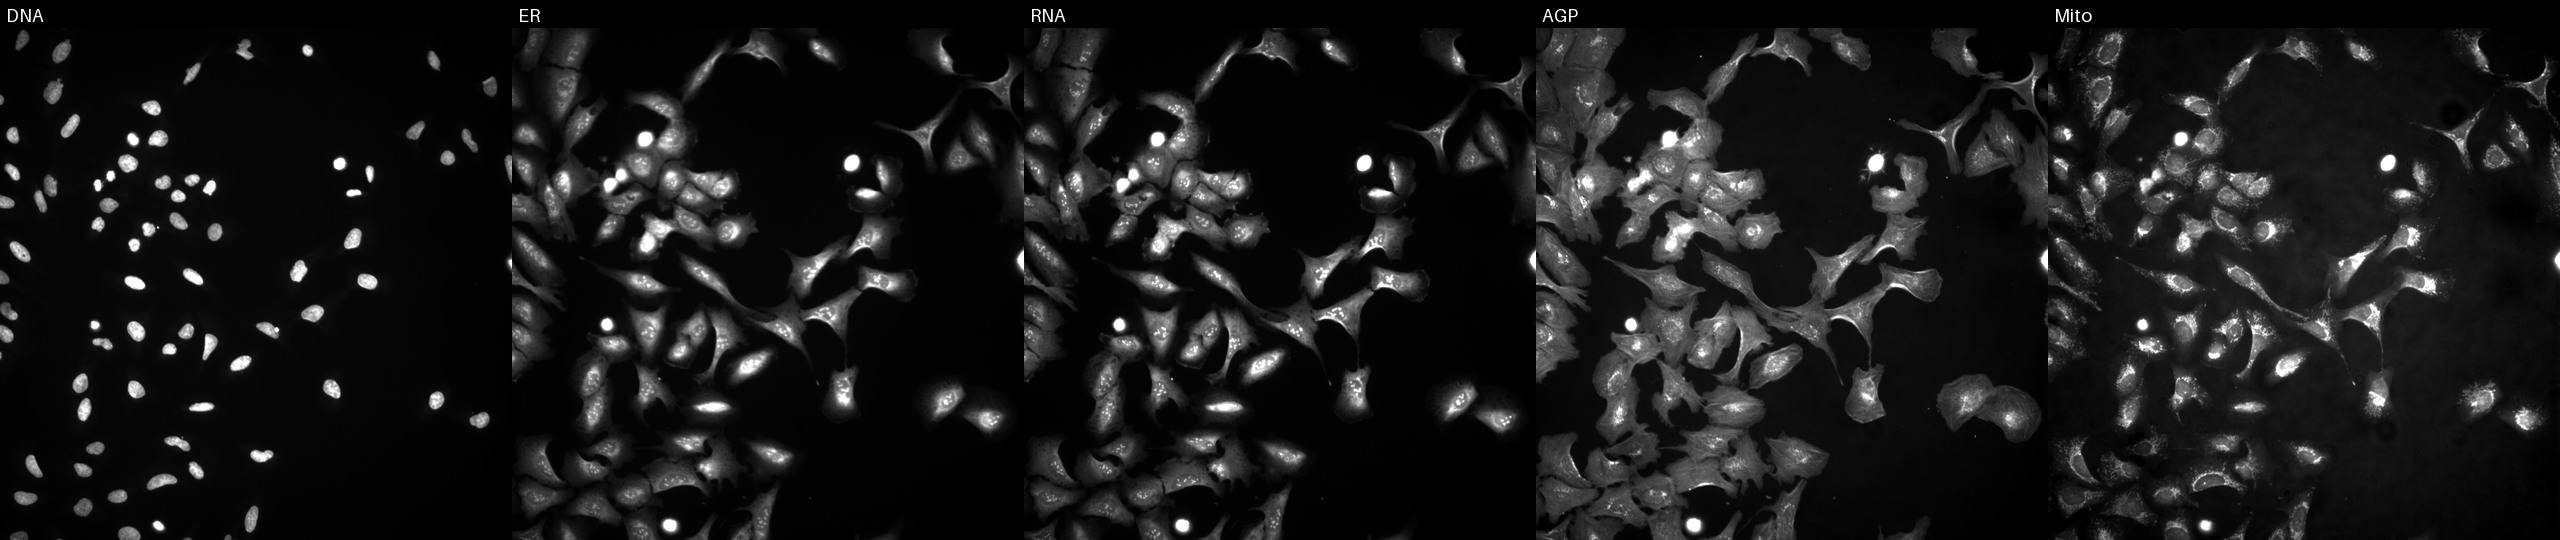
JUMP Cell Painting — ORF plate. U2OS cells overexpressing RBM15 via ORF transduction (JUMP id JCP2022_914939). Panels show, left to right, Hoechst 33342, concanavalin A, SYTO 14, phalloidin and WGA, MitoTracker. Source 4, plate BR00124784, well E09.